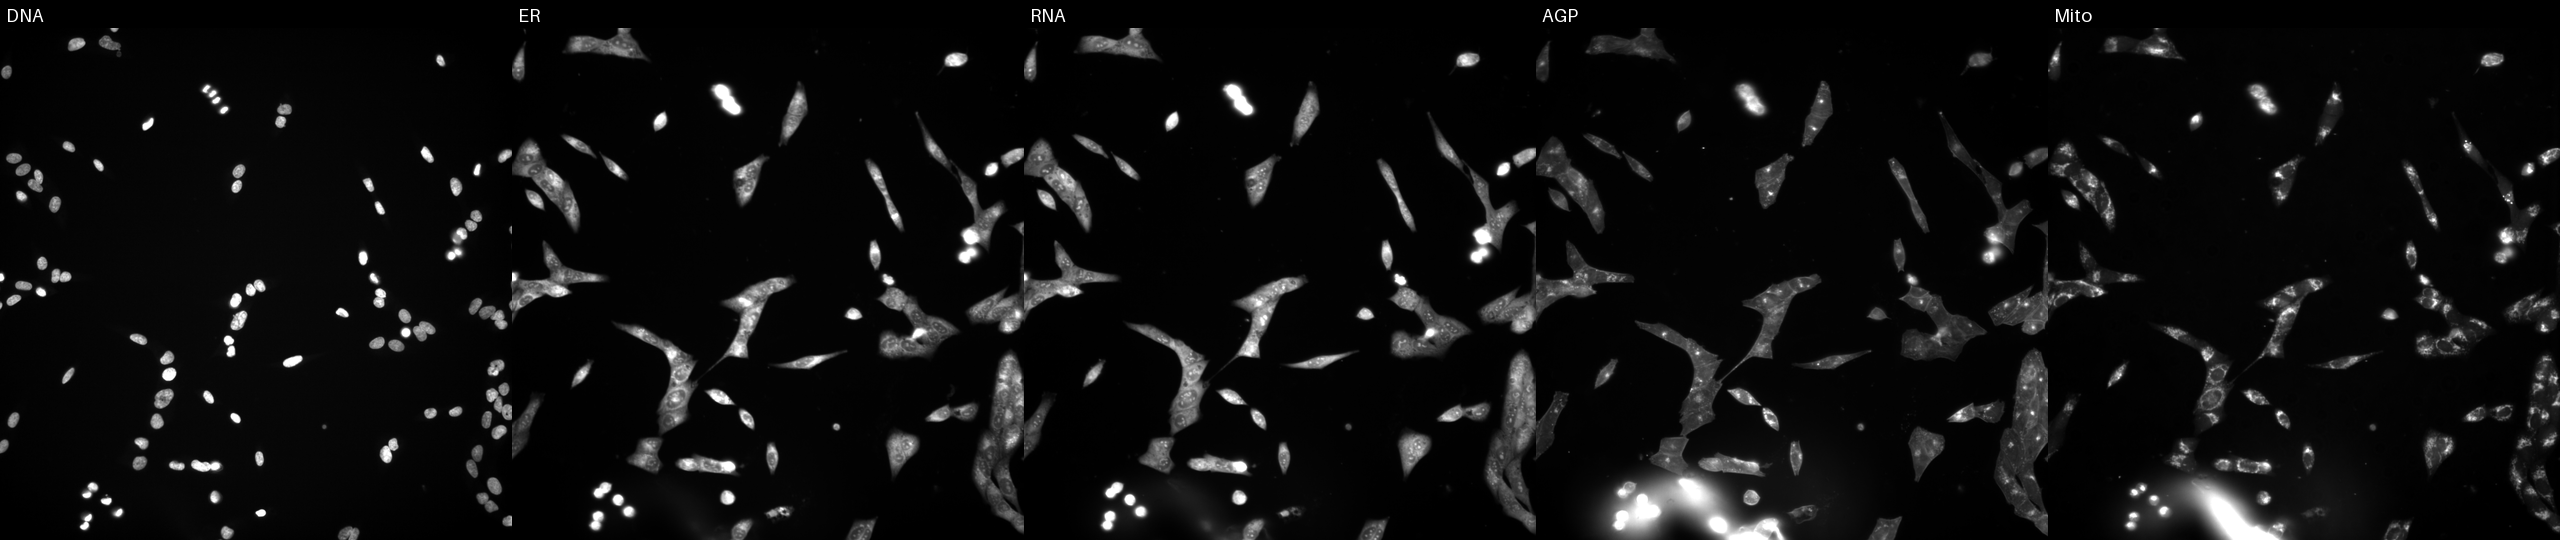
The five panels, left to right, show DNA, ER, RNA, AGP, and Mito. U2OS osteosarcoma cells exposed to a small-molecule compound (InChIKey KJNNWYBAOPXVJY-UHFFFAOYSA-N). Cell Painting assay, JUMP-CP dataset. Source 3, plate JCPQC052, well E20.